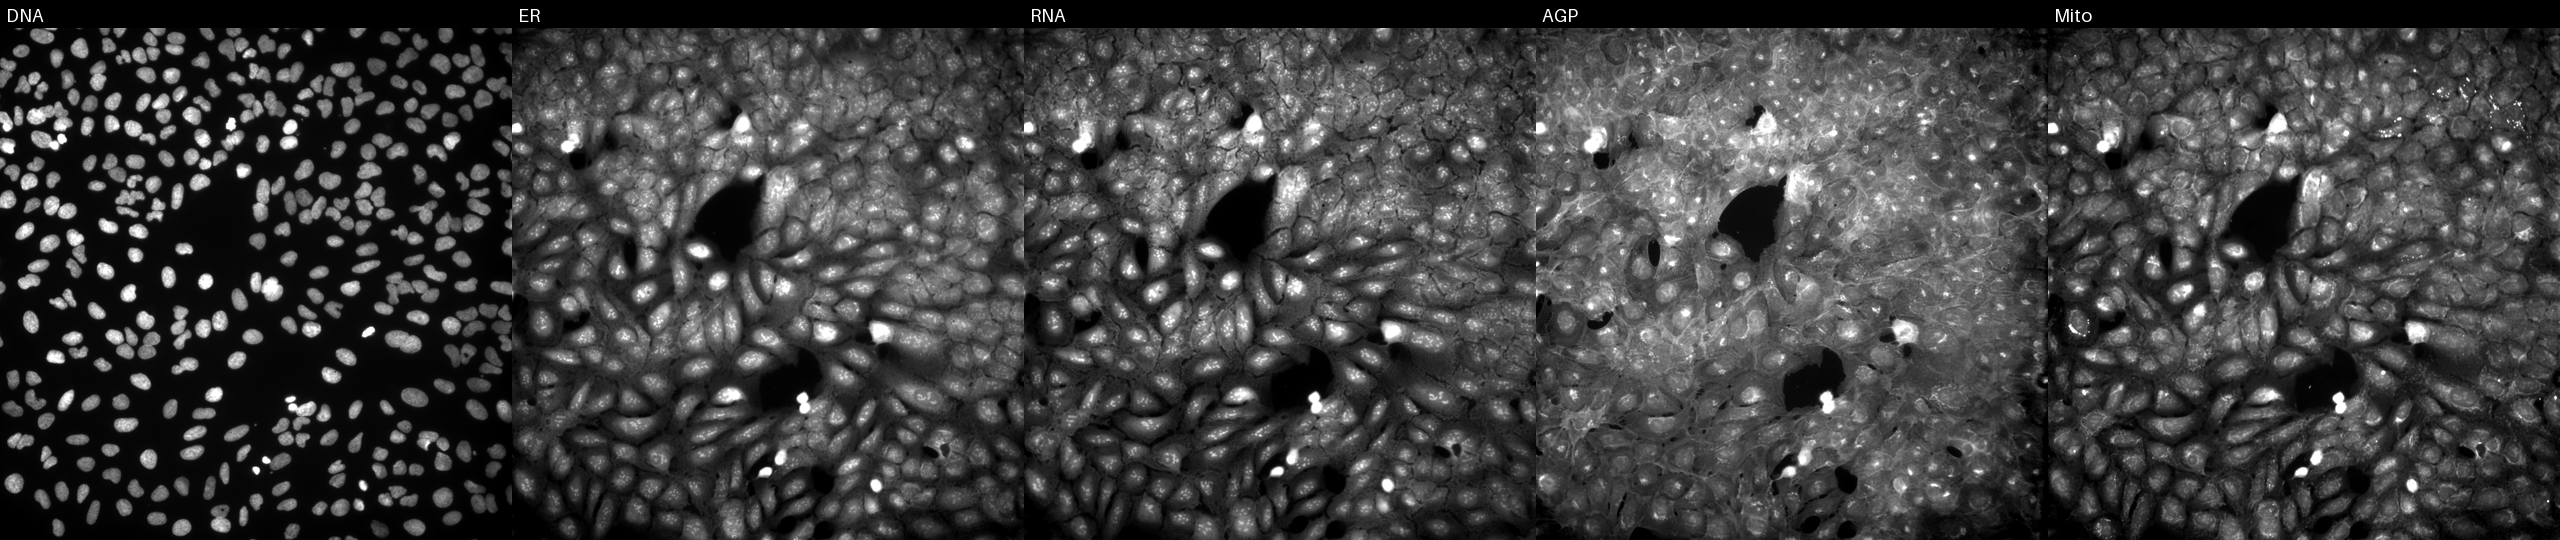
This image strip shows the five Cell Painting channels for a single field of U2OS cells exposed to a small-molecule compound (InChIKey LFYXALLUODLTQG-UHFFFAOYSA-N) (JUMP id JCP2022_049186). From left to right: DNA (nuclei); ER (endoplasmic reticulum); RNA (nucleoli and cytoplasmic RNA); AGP (actin cytoskeleton, Golgi, and plasma membrane); Mito (mitochondria).